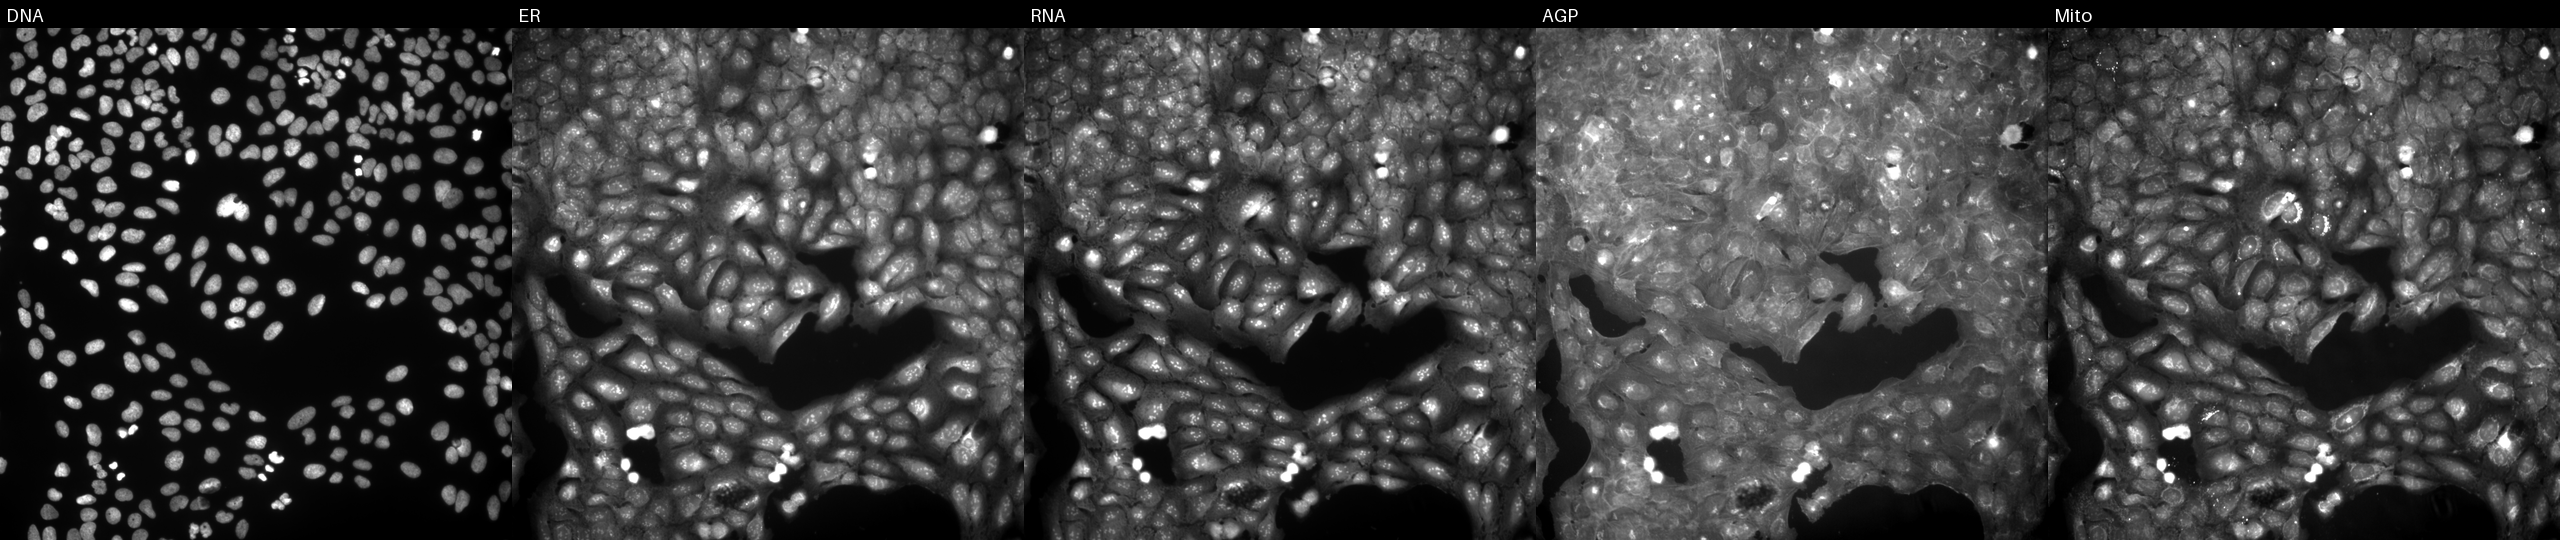
Channels (left→right): DNA, ER, RNA, AGP, and Mito. U2OS osteosarcoma cells treated with DMSO vehicle only (negative control) (JUMP id JCP2022_033924). Cell Painting assay, JUMP-CP dataset. Source 9, plate GR00003382, well L23.